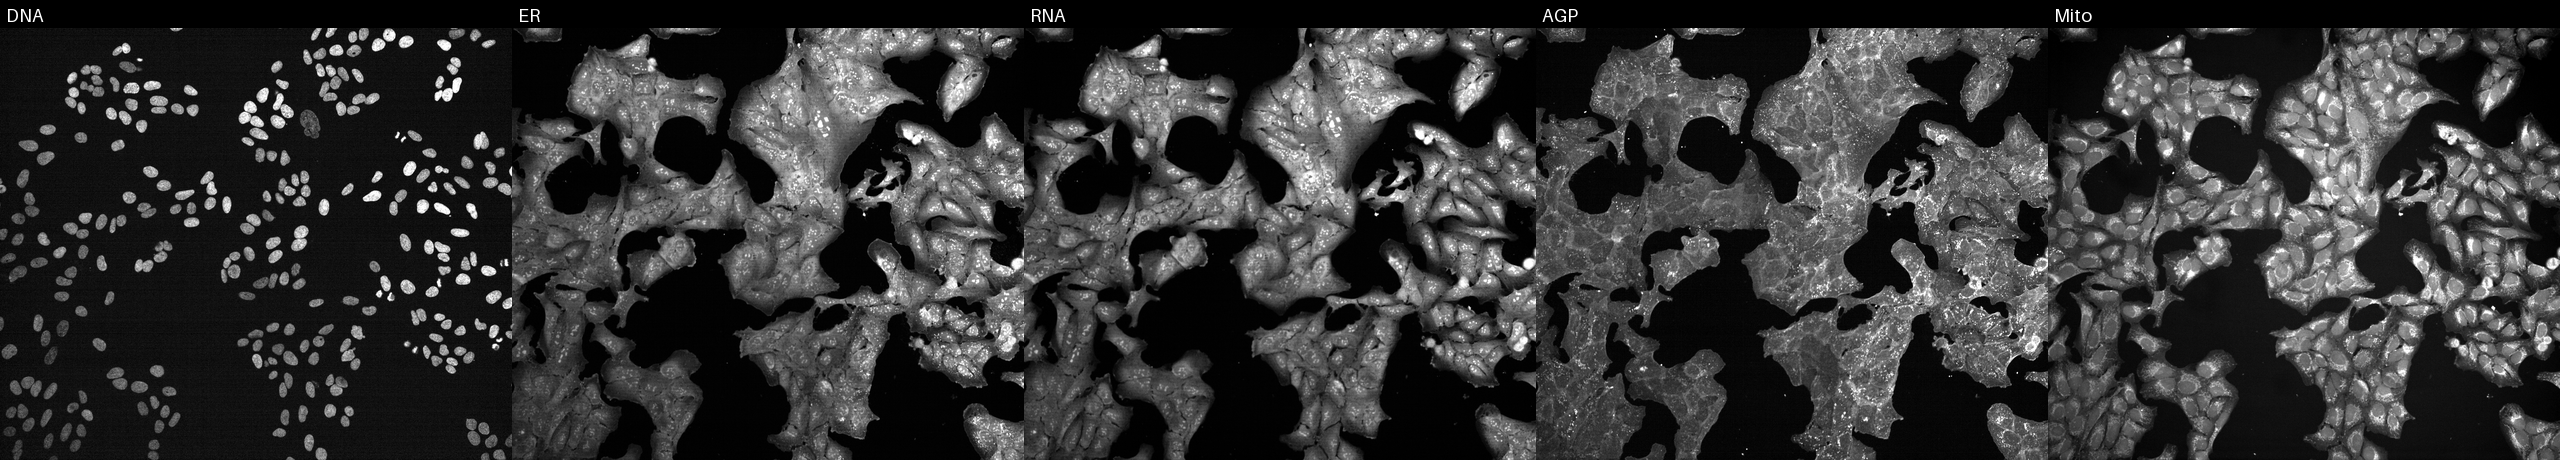
This image strip shows the five Cell Painting channels for a single field of U2OS cells treated with a small-molecule compound (InChIKey DMWVGXGXHPOEPT-UHFFFAOYSA-N) (JUMP id JCP2022_016935). From left to right: Hoechst 33342, concanavalin A, SYTO 14, phalloidin and WGA, MitoTracker.